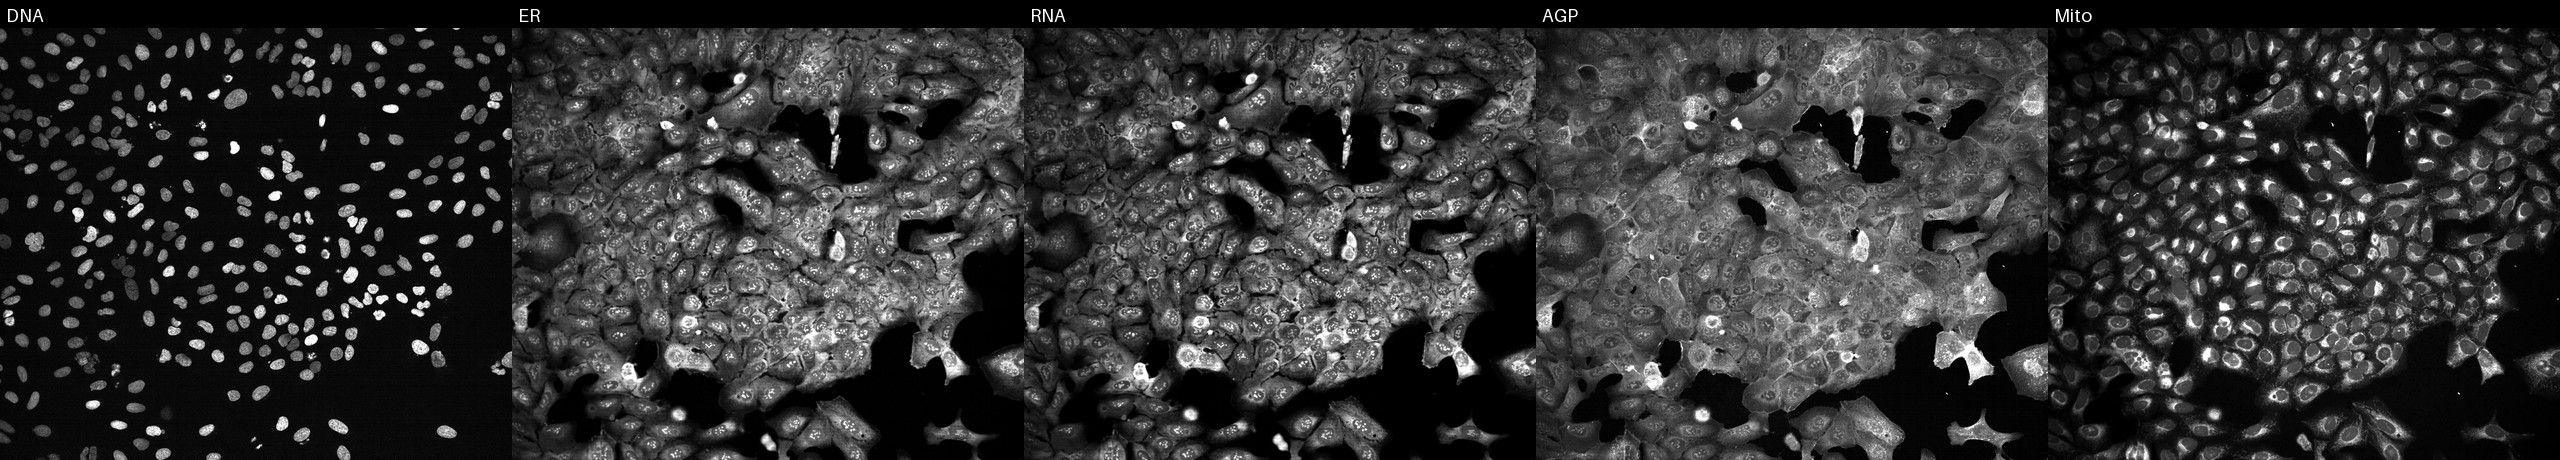
U2OS cells, Cell Painting assay, CRISPR-edited to disrupt TCN2 (JUMP id JCP2022_807006). From left to right: DNA, ER, RNA, AGP, and Mito. Each panel is percentile-stretched 16-bit fluorescence.